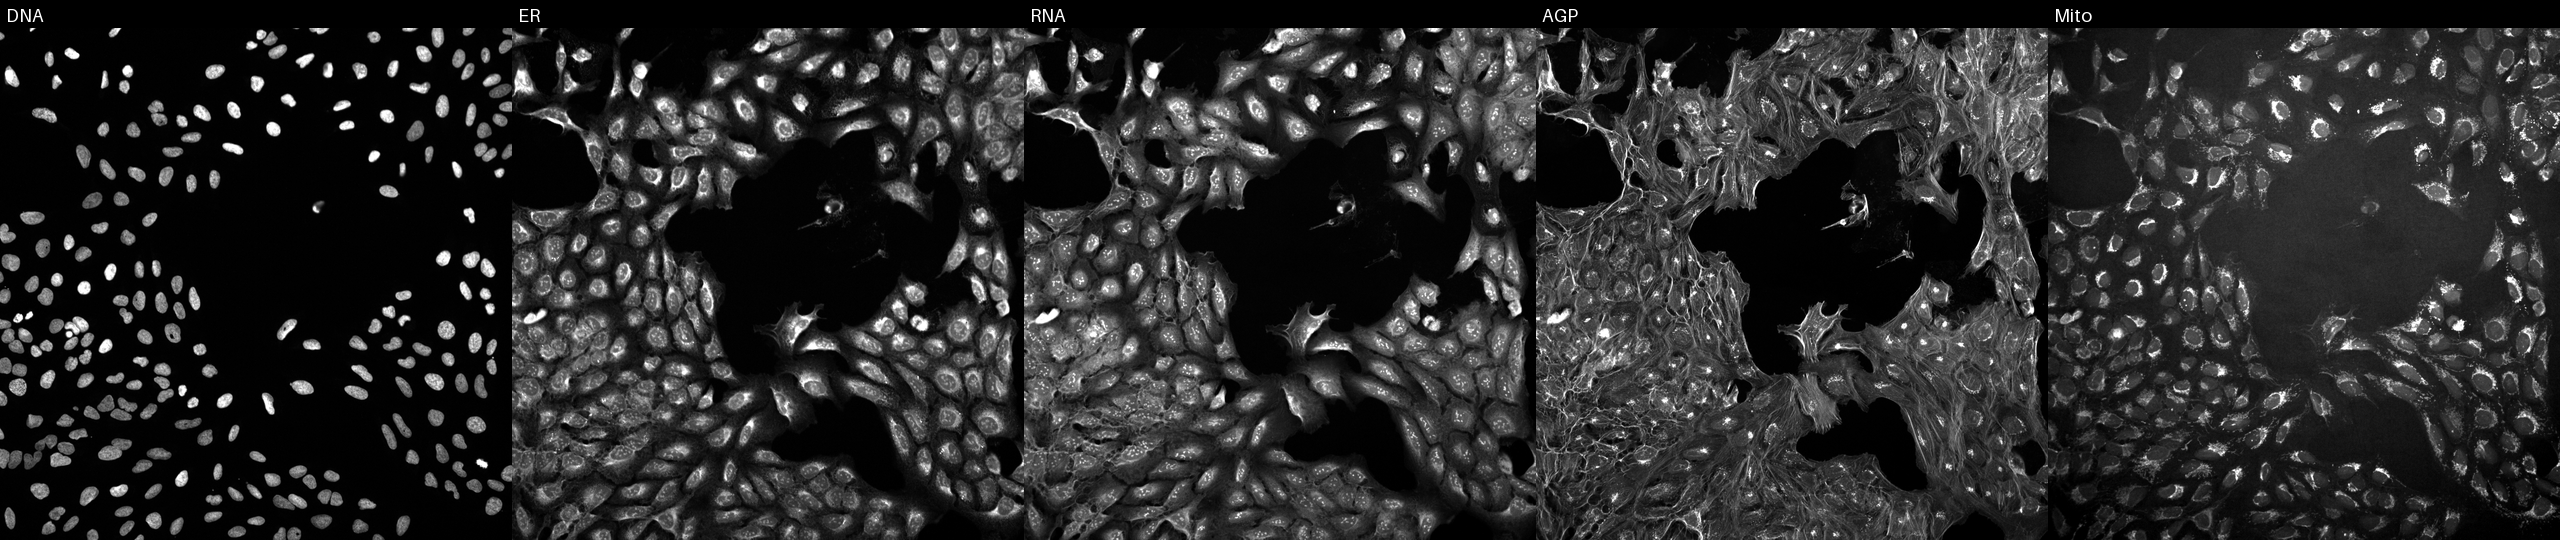
U2OS cells, Cell Painting assay, treated with DMSO vehicle only (negative control) (JUMP id JCP2022_033924). From left to right: DNA (nuclei); ER (endoplasmic reticulum); RNA (nucleoli and cytoplasmic RNA); AGP (actin cytoskeleton, Golgi, and plasma membrane); Mito (mitochondria). Each panel is percentile-stretched 16-bit fluorescence. Source 10, plate Dest210531-152324, well F02.